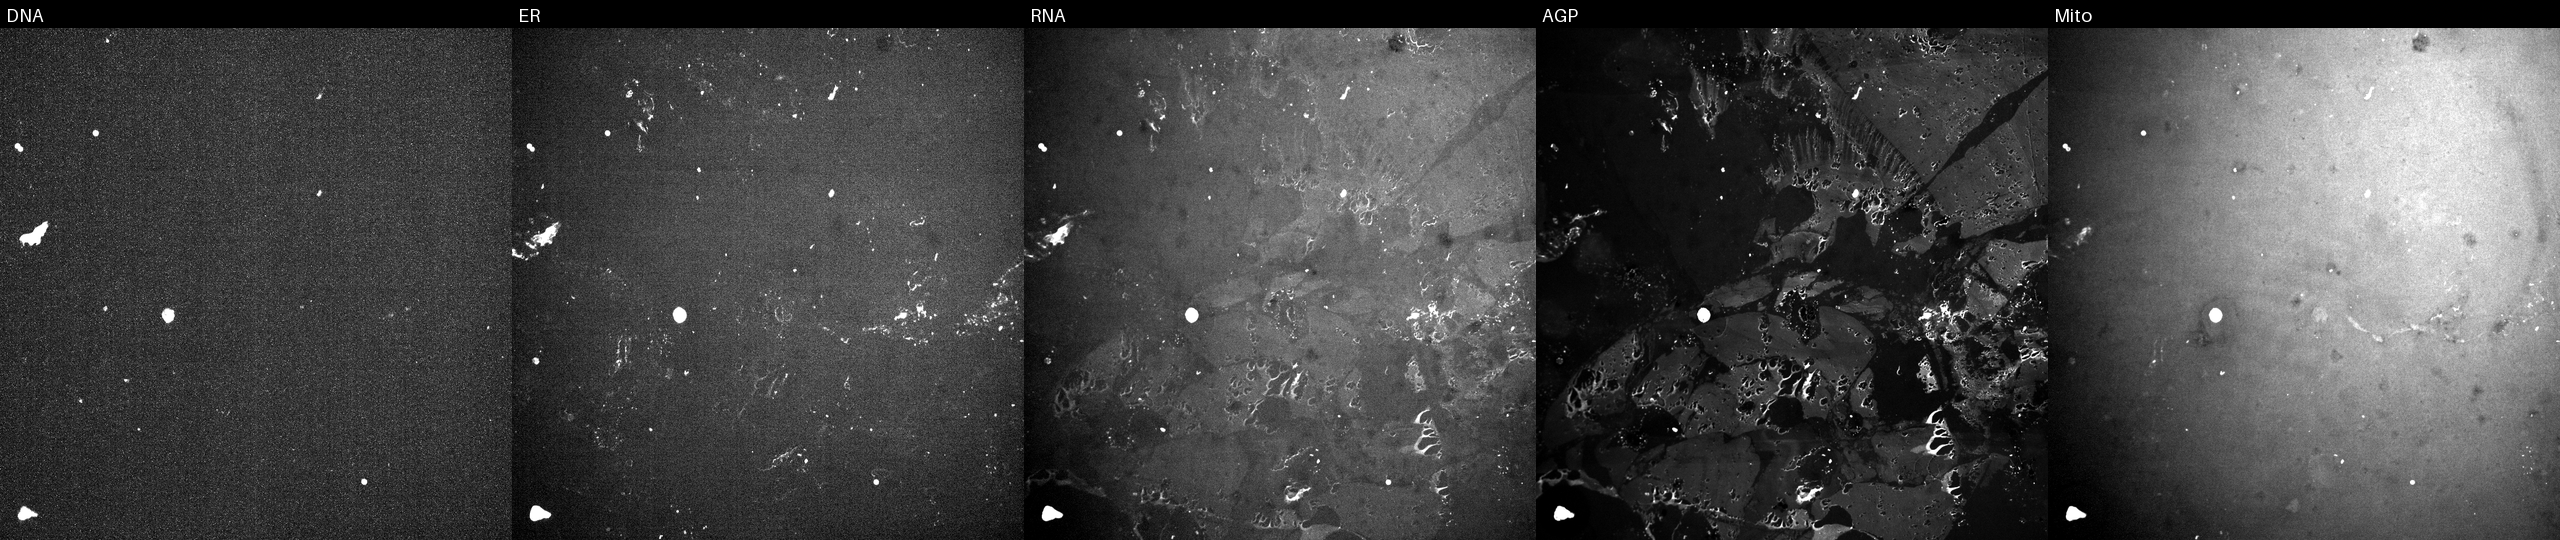
High-content fluorescence microscopy (Cell Painting). Cell line: U2OS. Perturbation: exposed to a small-molecule compound (InChIKey QVWFKETVZRUGPE-UHFFFAOYSA-N) (JUMP id JCP2022_076211). From left to right: Hoechst 33342, concanavalin A, SYTO 14, phalloidin and WGA, MitoTracker. Source 10, plate Dest210531-152324, well C22.